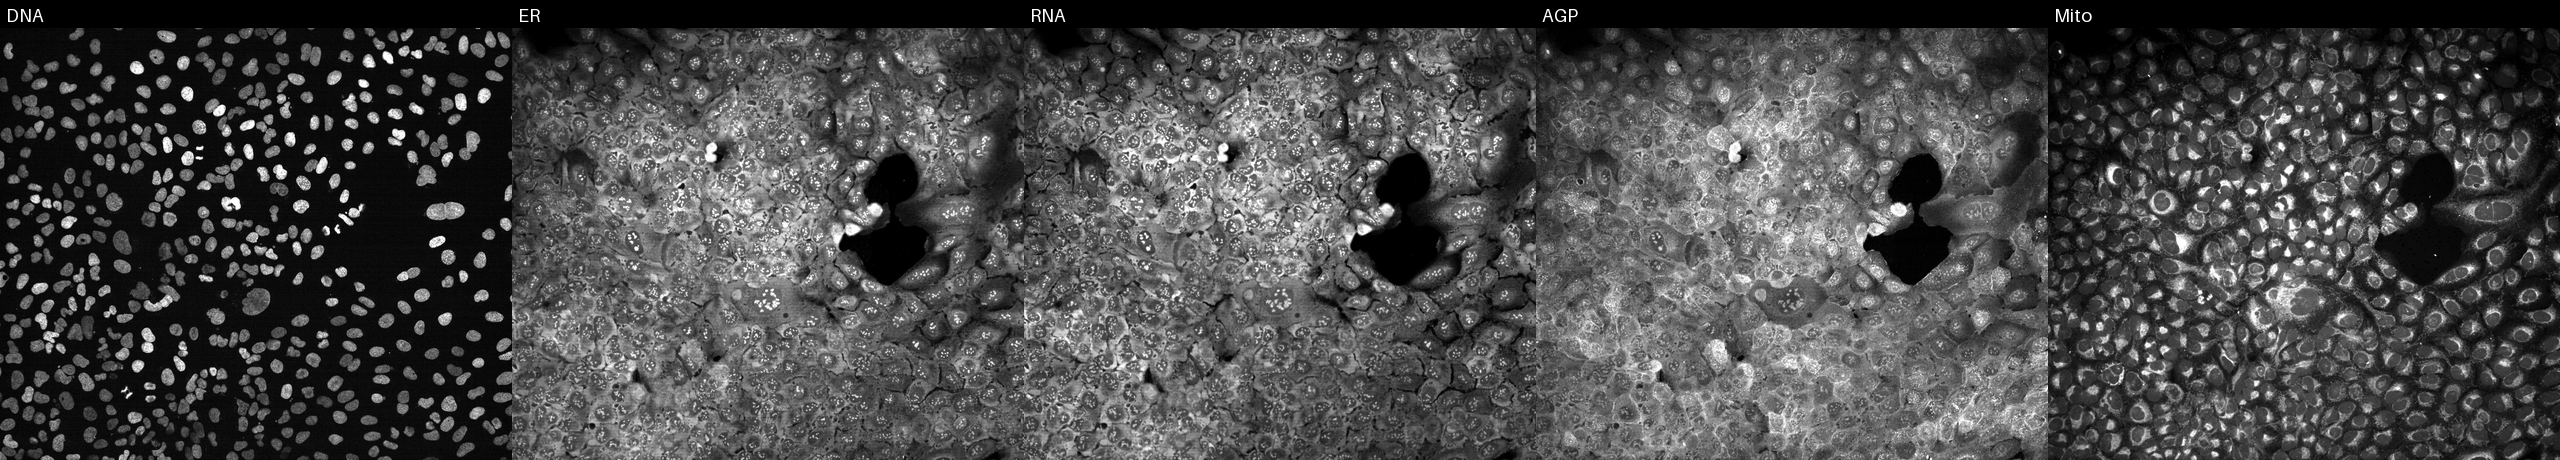
U2OS cells, Cell Painting assay, with AKR1C3 knocked out by CRISPR. Channels (left→right): Hoechst 33342, concanavalin A, SYTO 14, phalloidin and WGA, MitoTracker. Each panel is percentile-stretched 16-bit fluorescence.